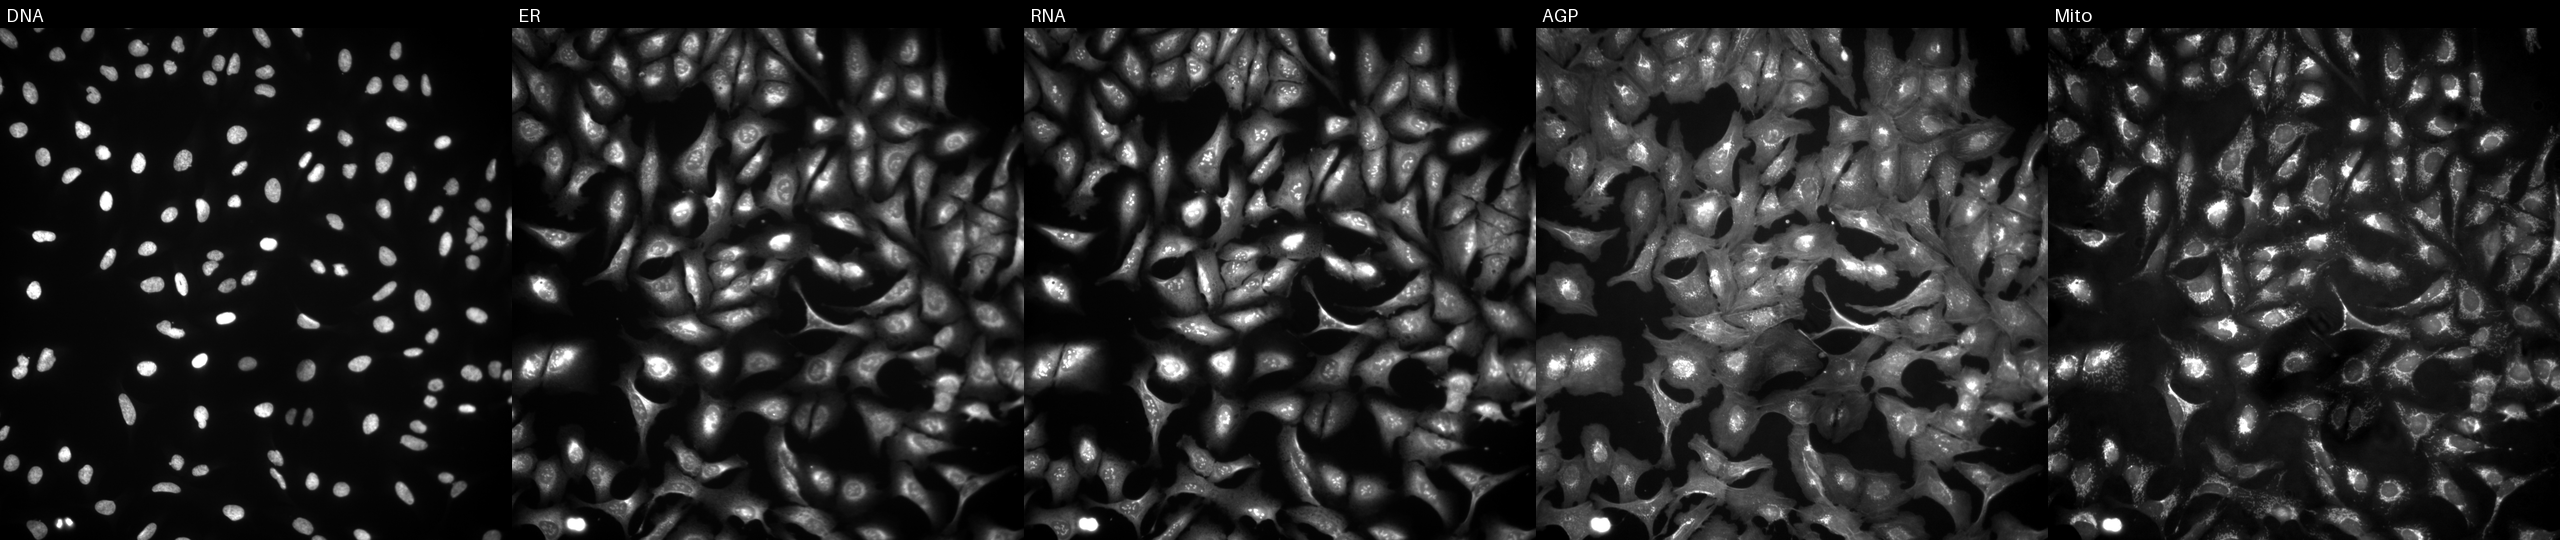
This image strip shows the five Cell Painting channels for a single field of U2OS cells with CSN1S1 overexpressed (ORF). Channels (left→right): DNA, ER, RNA, AGP, and Mito.